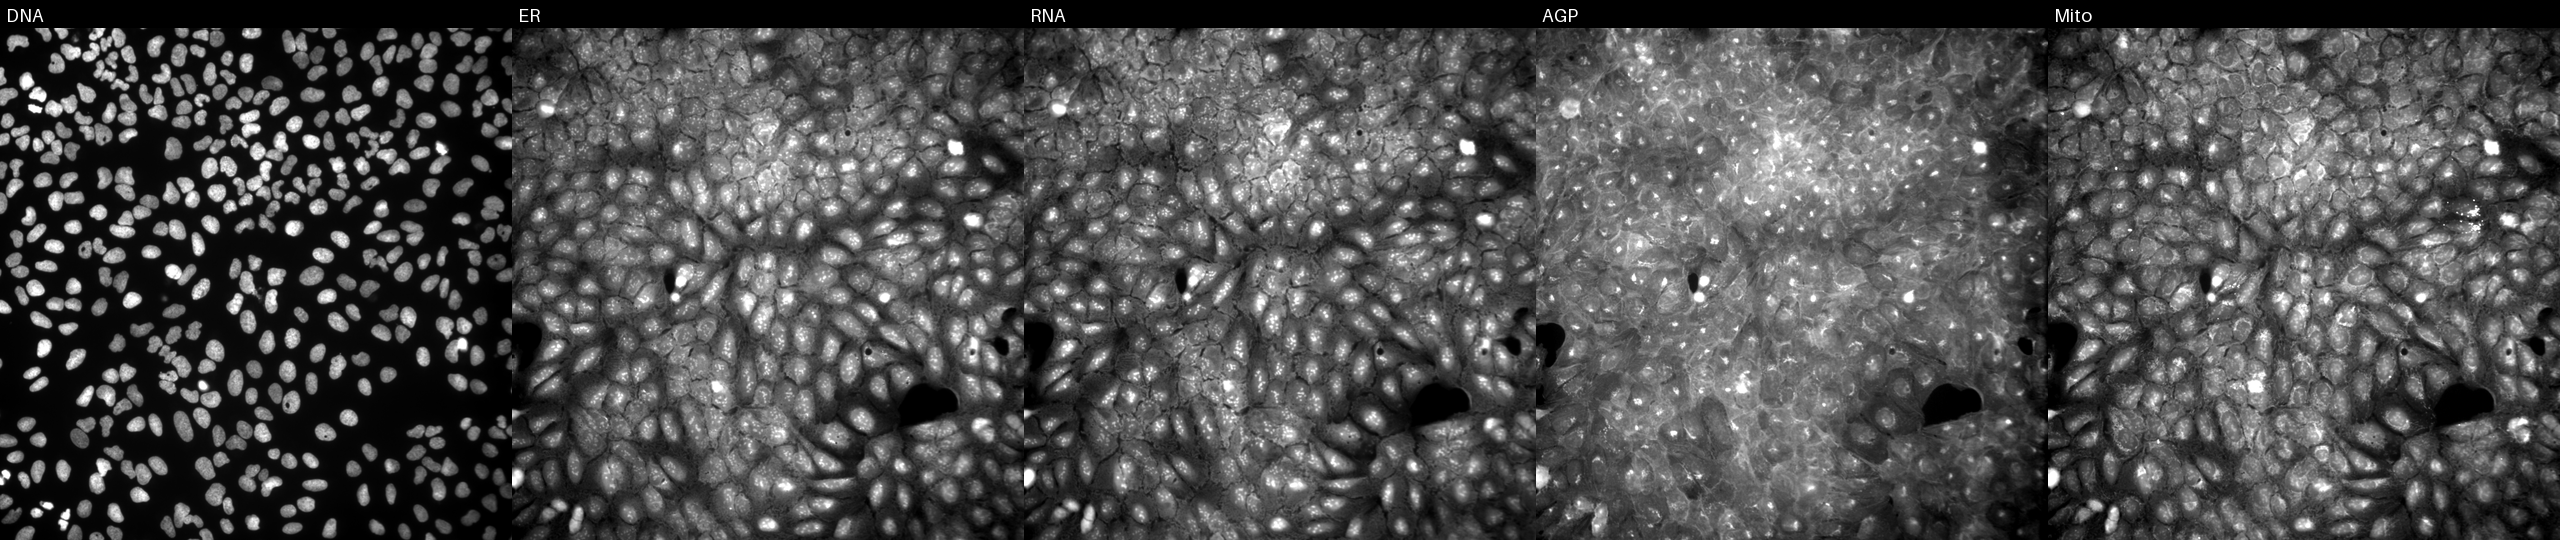
Five-channel Cell Painting image of U2OS cells exposed to a small-molecule compound (InChIKey CSSPIWQNJFMNBN-UHFFFAOYSA-N) (JUMP id JCP2022_013193). From left to right: Hoechst 33342, concanavalin A, SYTO 14, phalloidin and WGA, MitoTracker. Source 9, plate GR00003381, well J36.